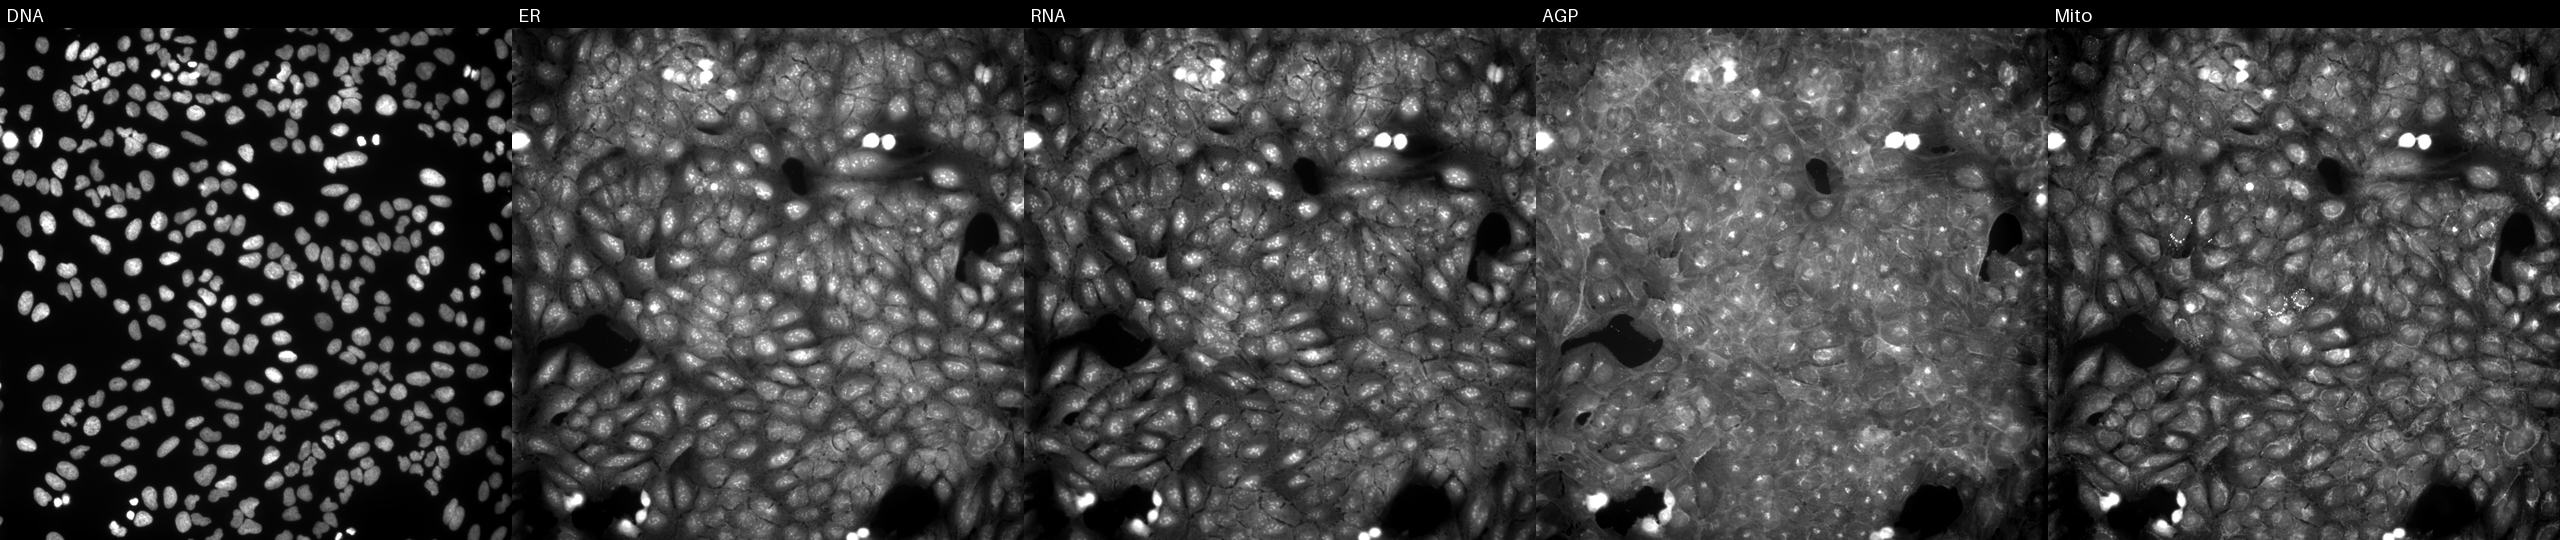
JUMP Cell Painting — COMPOUND plate. U2OS cells exposed to a small-molecule compound (InChIKey PKHXZCADQSXUCF-UHFFFAOYSA-N) (JUMP id JCP2022_069167). The five panels, left to right, show DNA, ER, RNA, AGP, and Mito. Source 9, plate GR00003381, well M22.